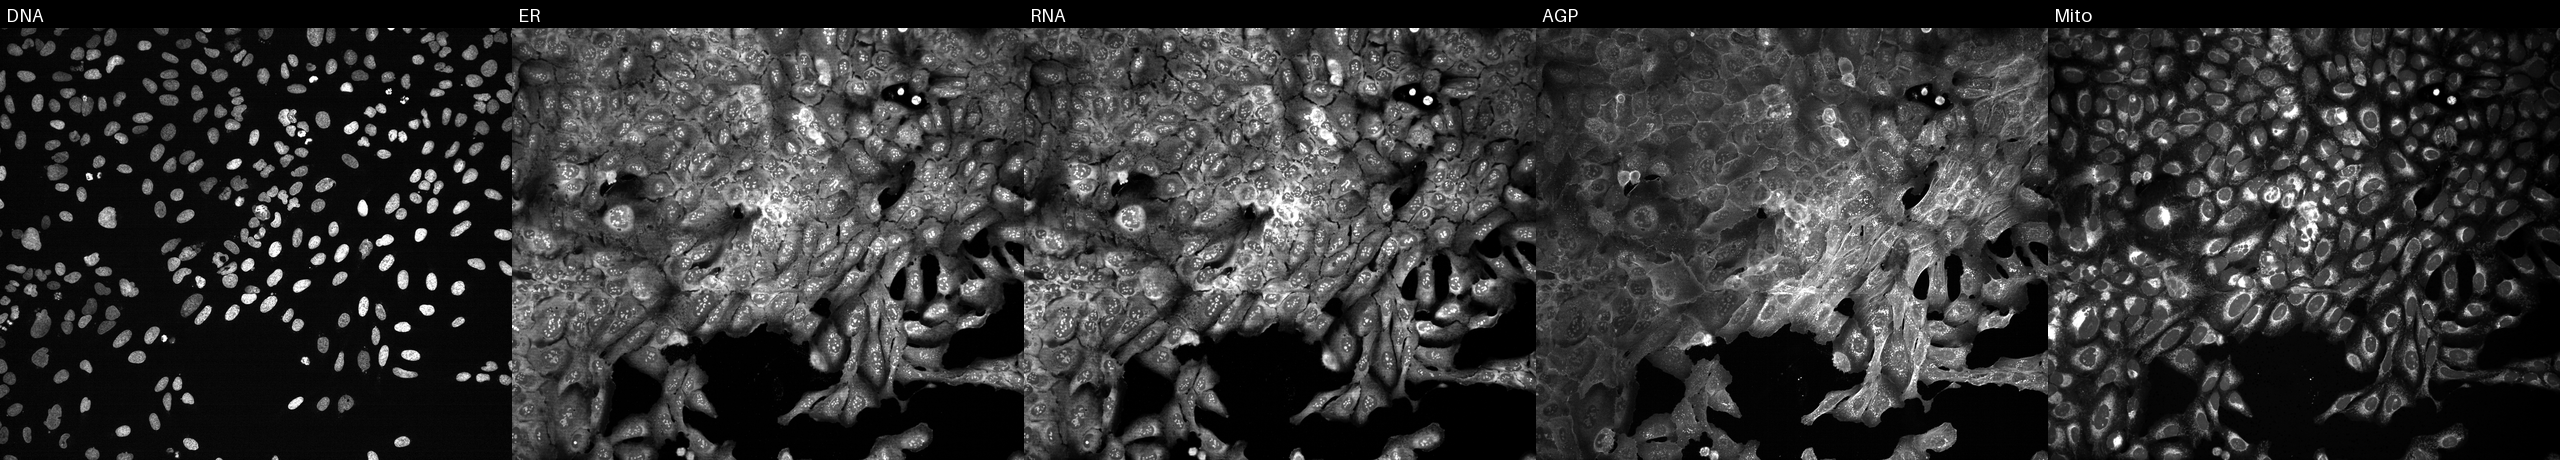
Five-channel Cell Painting image of U2OS cells with AMZ1 knocked out by CRISPR (JUMP id JCP2022_800447). Panels show, left to right, Hoechst 33342, concanavalin A, SYTO 14, phalloidin and WGA, MitoTracker. Source 13, plate CP-CC9-R6-19, well I09.